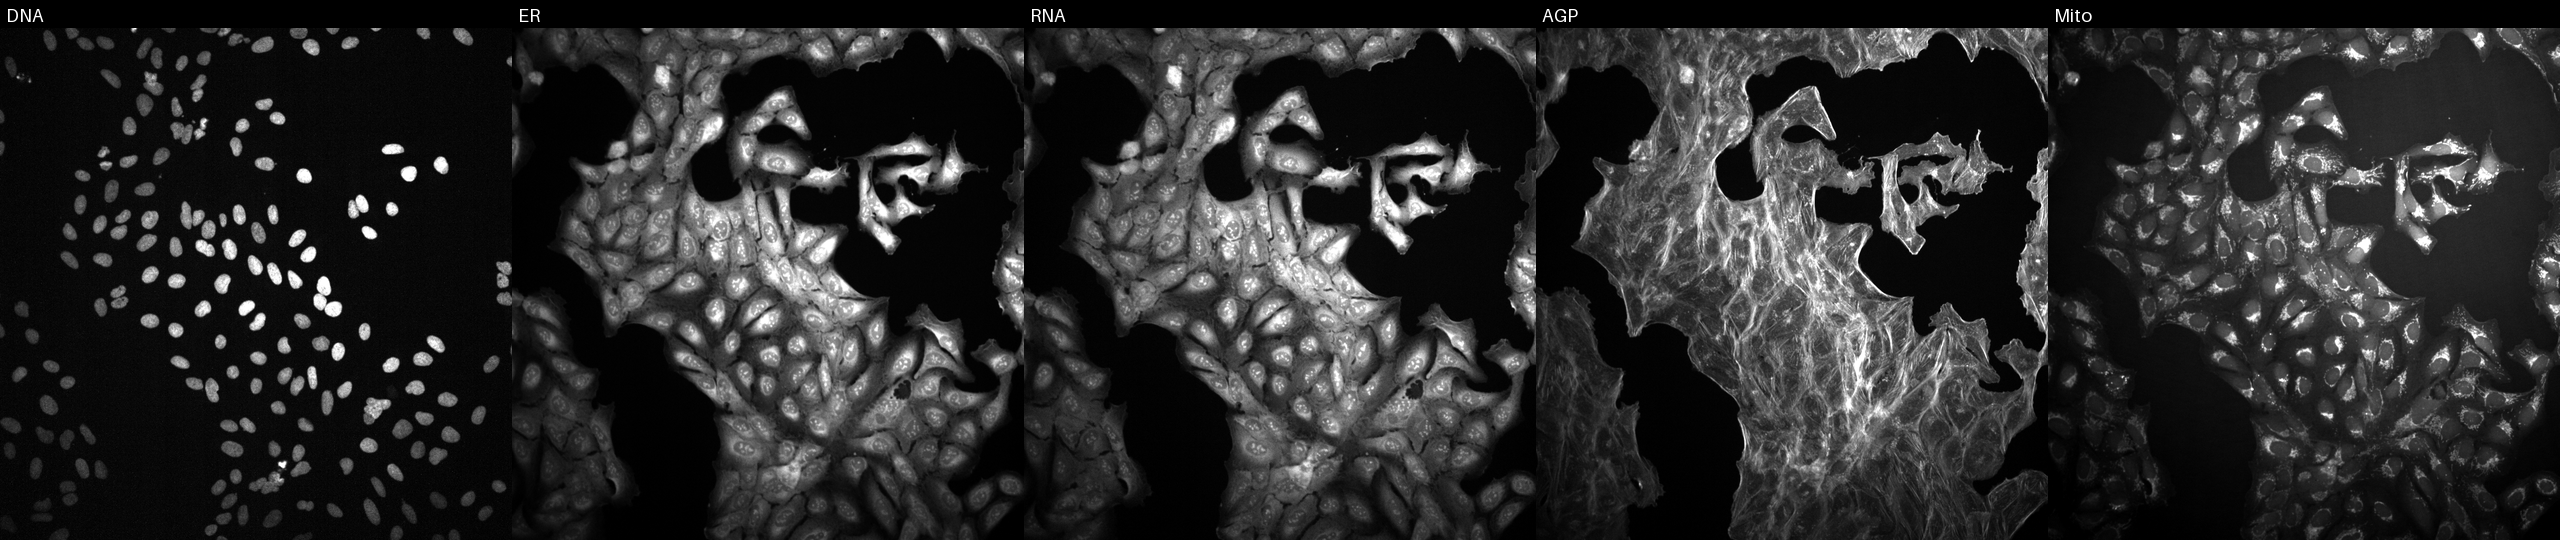
U2OS cells, Cell Painting assay, exposed to DMSO alone as a negative control. From left to right: DNA (nuclei); ER (endoplasmic reticulum); RNA (nucleoli and cytoplasmic RNA); AGP (actin cytoskeleton, Golgi, and plasma membrane); Mito (mitochondria). Each panel is percentile-stretched 16-bit fluorescence.